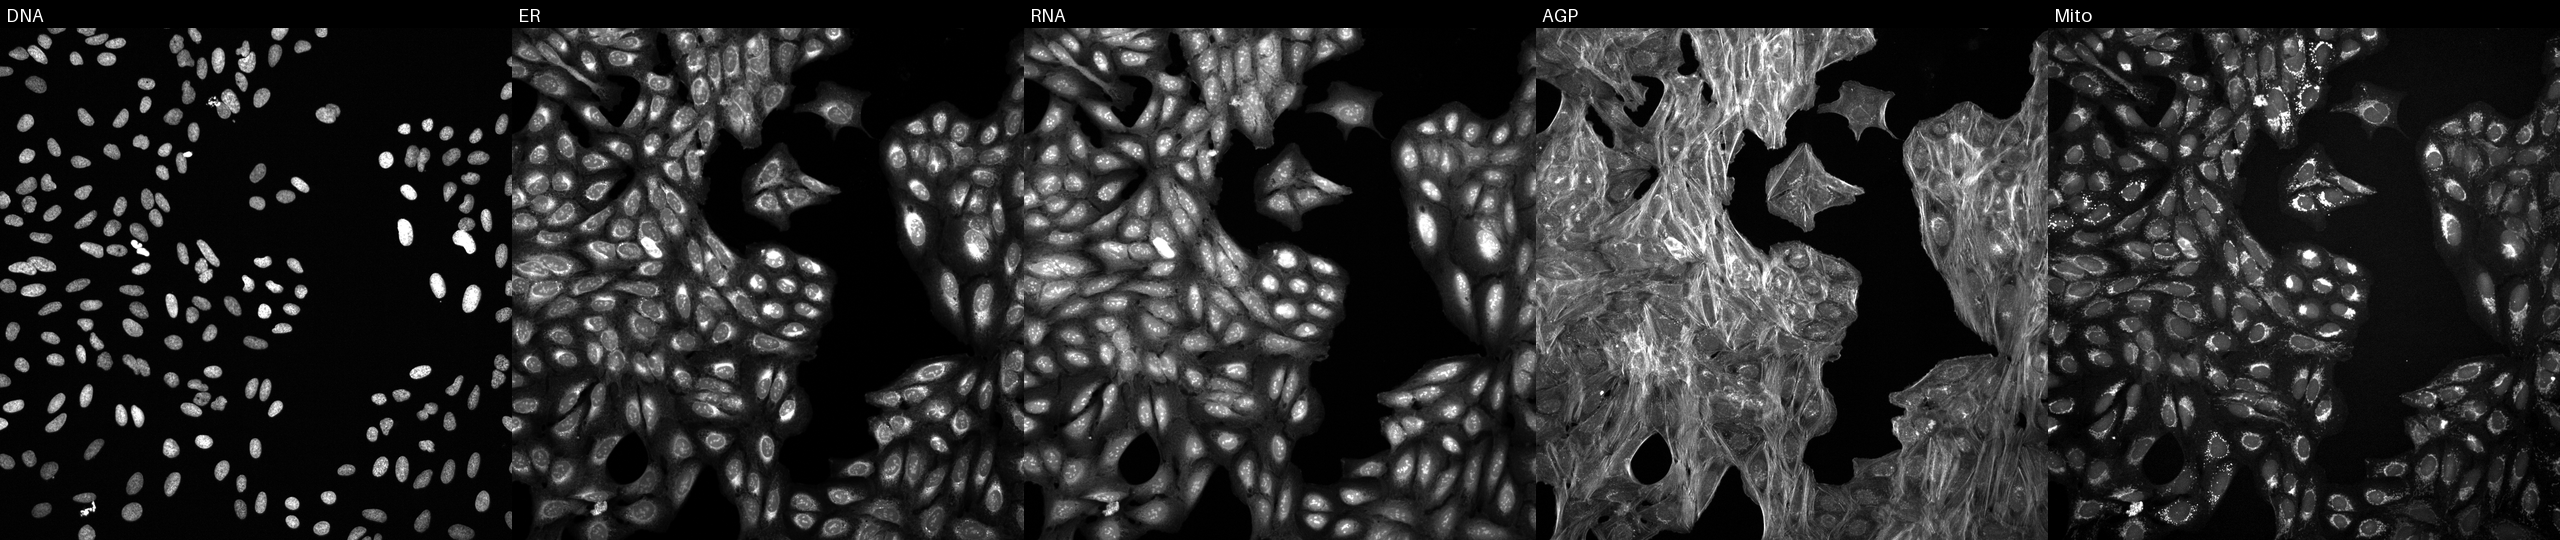
Panels show, left to right, DNA (nuclei); ER (endoplasmic reticulum); RNA (nucleoli and cytoplasmic RNA); AGP (actin cytoskeleton, Golgi, and plasma membrane); Mito (mitochondria). U2OS osteosarcoma cells perturbed with a small-molecule compound (InChIKey JLBCWMCCTUEFMB-UHFFFAOYSA-N) (JUMP id JCP2022_040493). Cell Painting assay, JUMP-CP dataset. Source 6, plate 110000293082, well J18.